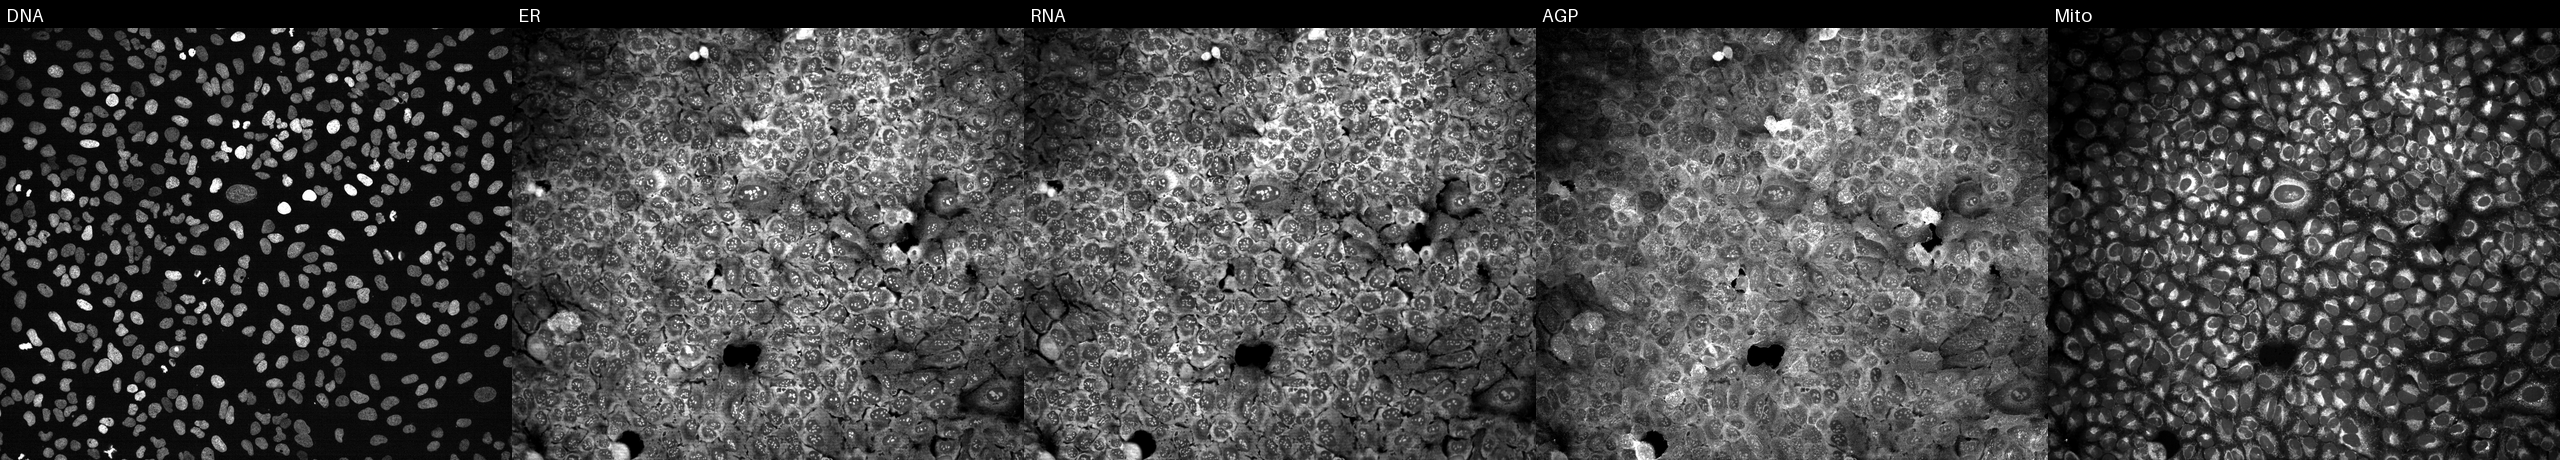
JUMP Cell Painting — CRISPR plate. U2OS cells CRISPR-edited to disrupt TIGAR. Panels show, left to right, Hoechst 33342, concanavalin A, SYTO 14, phalloidin and WGA, MitoTracker.